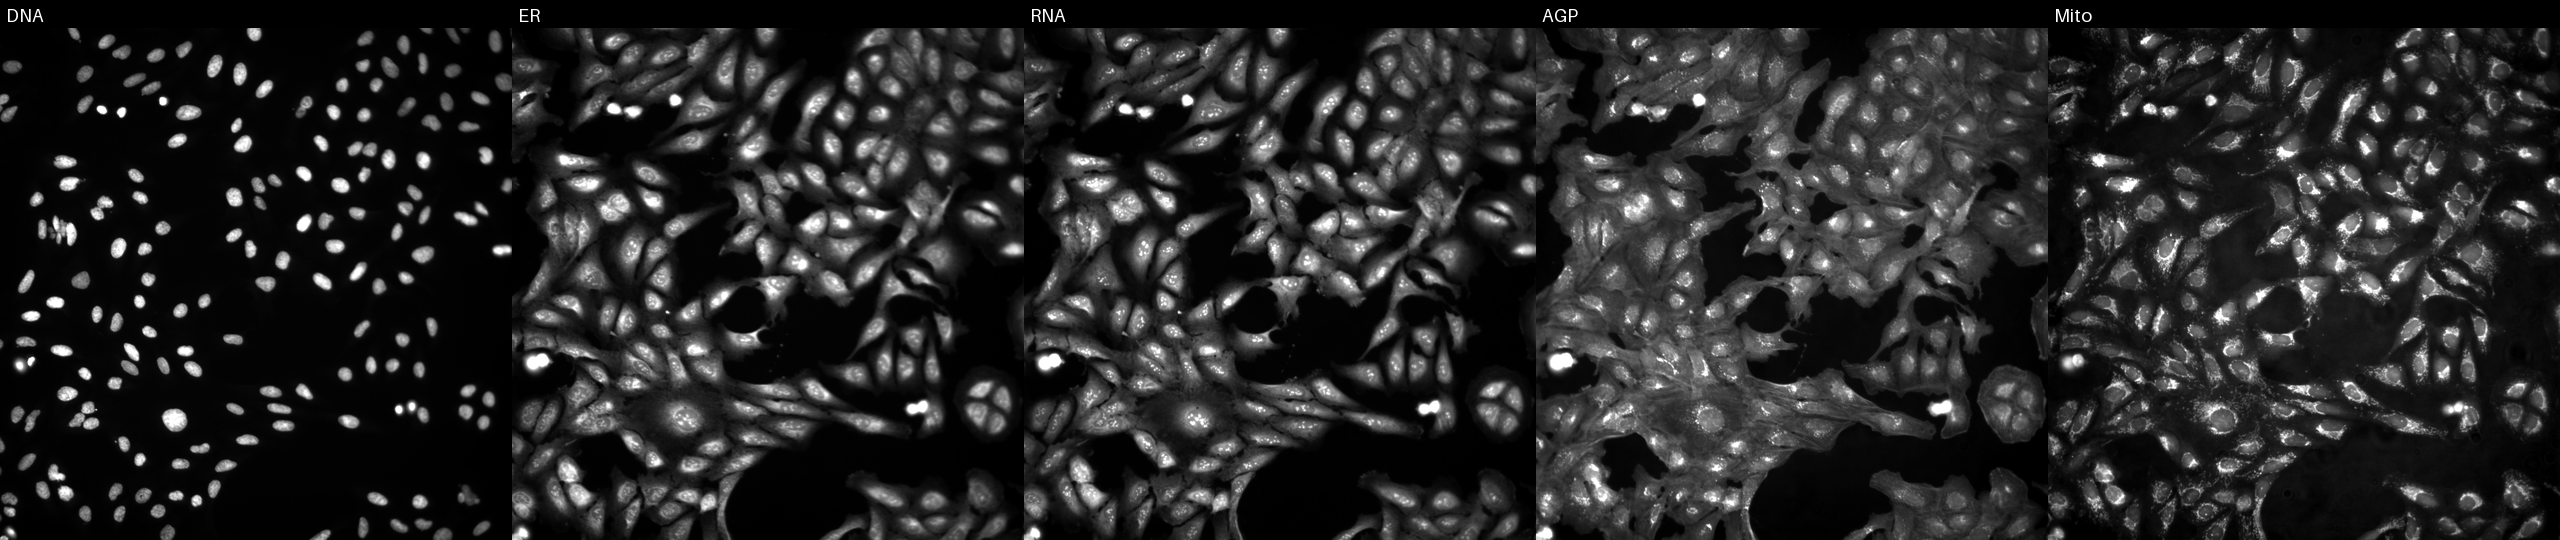
This image strip shows the five Cell Painting channels for a single field of U2OS cells in an empty control well (no perturbation) (JUMP id JCP2022_999999). The five panels, left to right, show Hoechst 33342, concanavalin A, SYTO 14, phalloidin and WGA, MitoTracker.